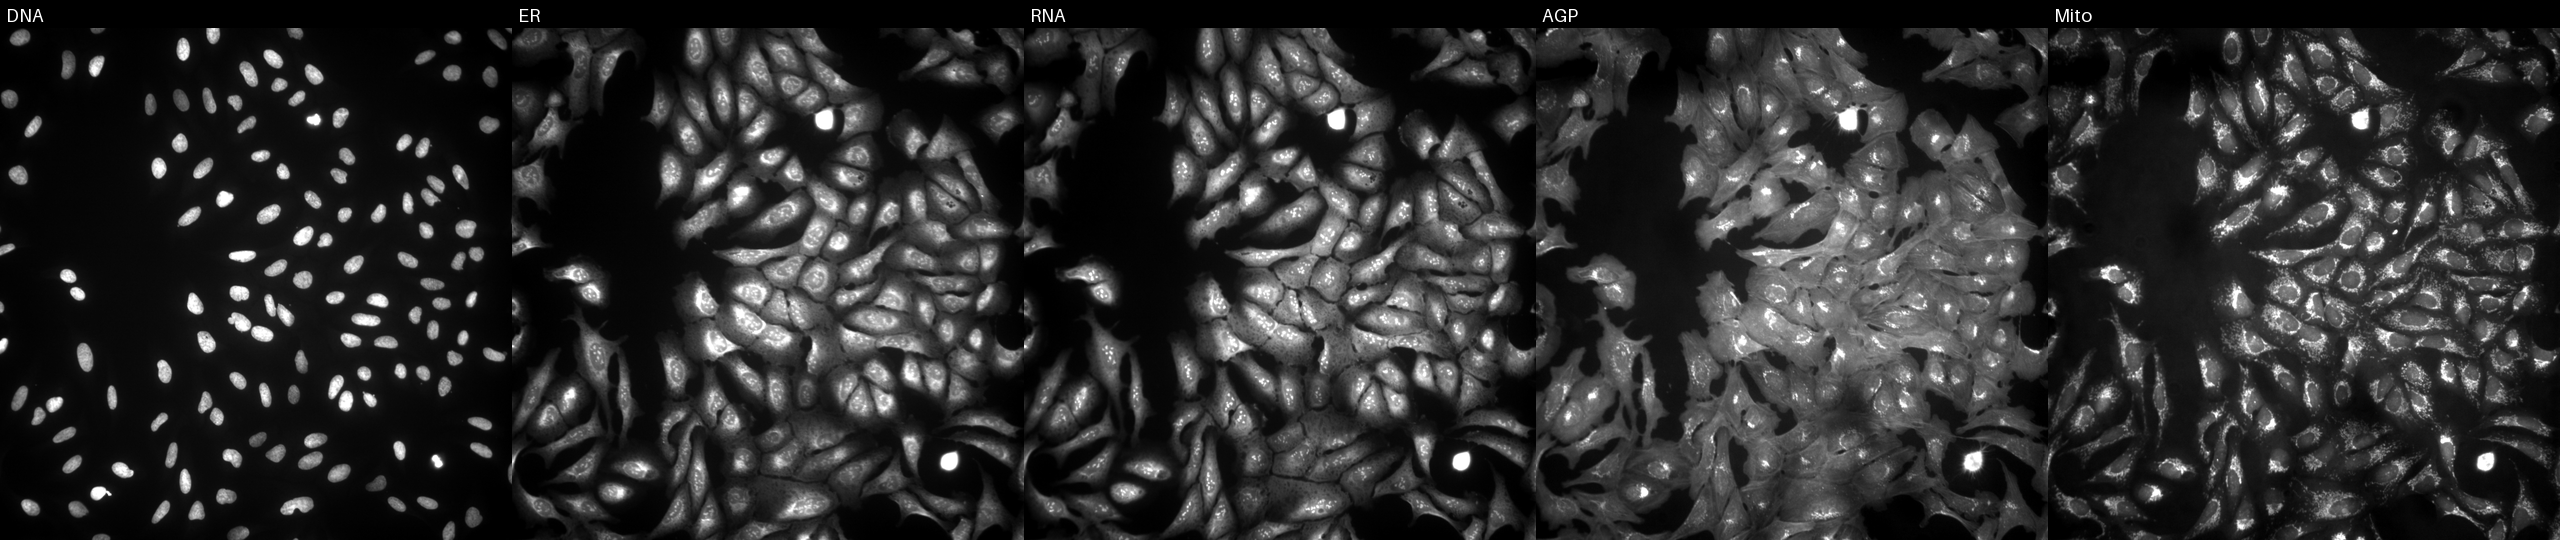
High-content fluorescence microscopy (Cell Painting). Cell line: U2OS. Perturbation: transduced with a failed ORF construct (JUMP BAD CONSTRUCT marker). Panels show, left to right, DNA, ER, RNA, AGP, and Mito. Source 4, plate BR00123506, well G21.